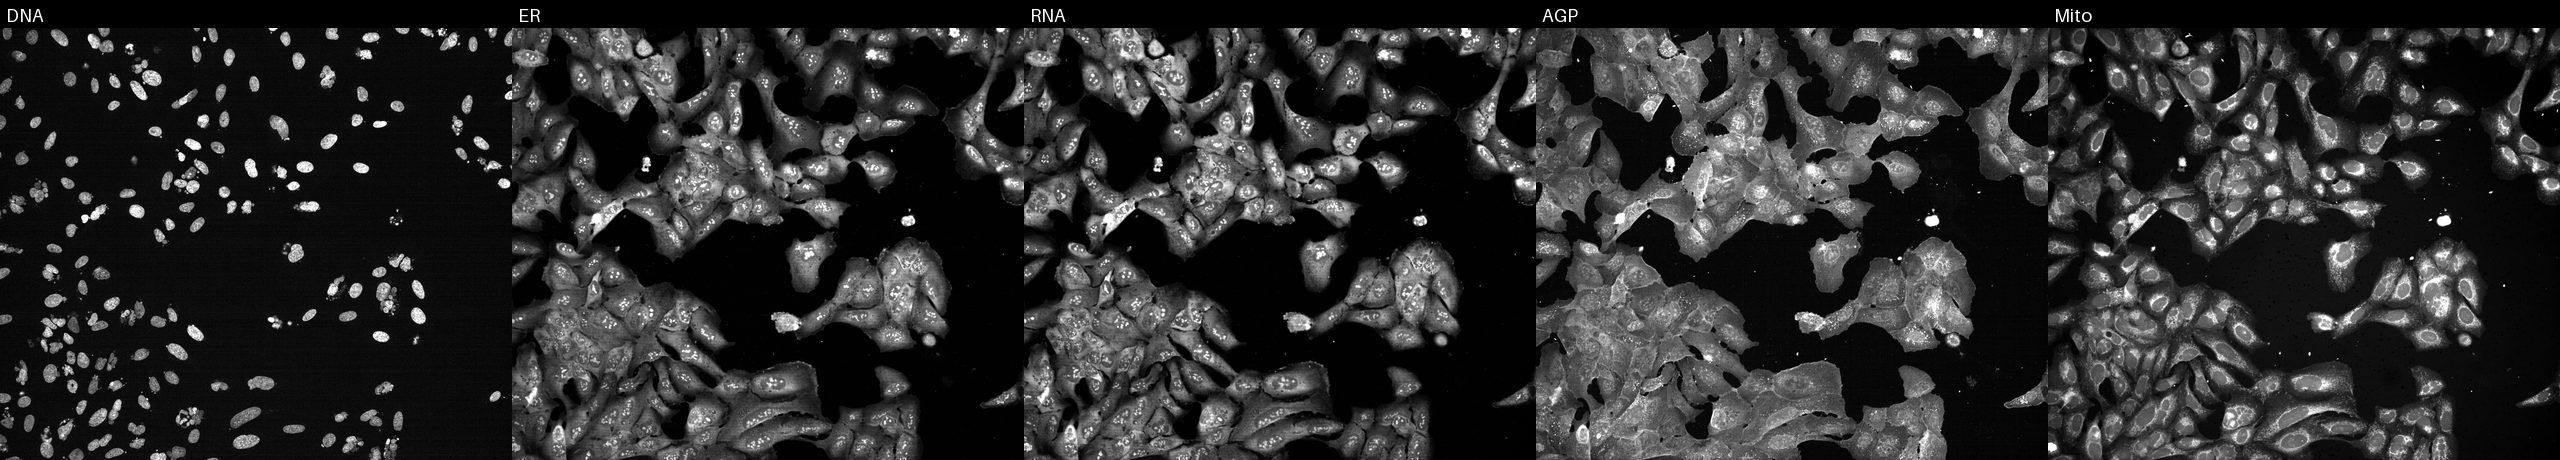
JUMP Cell Painting — CRISPR plate. U2OS cells following CRISPR knockout of TOPBP1 (JUMP id JCP2022_807200). Panels show, left to right, DNA (nuclei); ER (endoplasmic reticulum); RNA (nucleoli and cytoplasmic RNA); AGP (actin cytoskeleton, Golgi, and plasma membrane); Mito (mitochondria). Source 13, plate CP-CC9-R5-01, well A12.